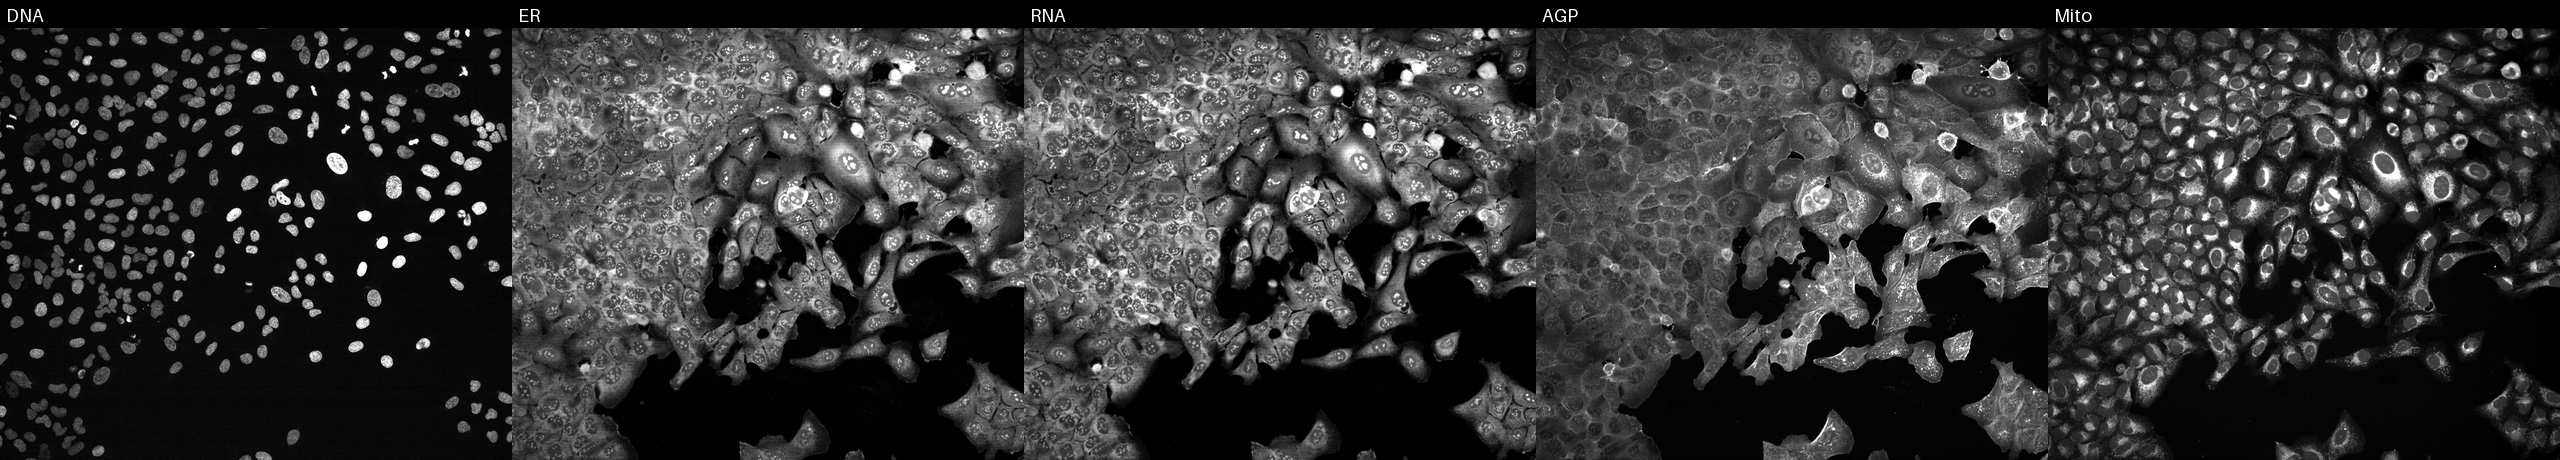
High-content fluorescence microscopy (Cell Painting). Cell line: U2OS. Perturbation: CRISPR-edited to disrupt CPM (JUMP id JCP2022_801474). The five panels, left to right, show DNA, ER, RNA, AGP, and Mito.